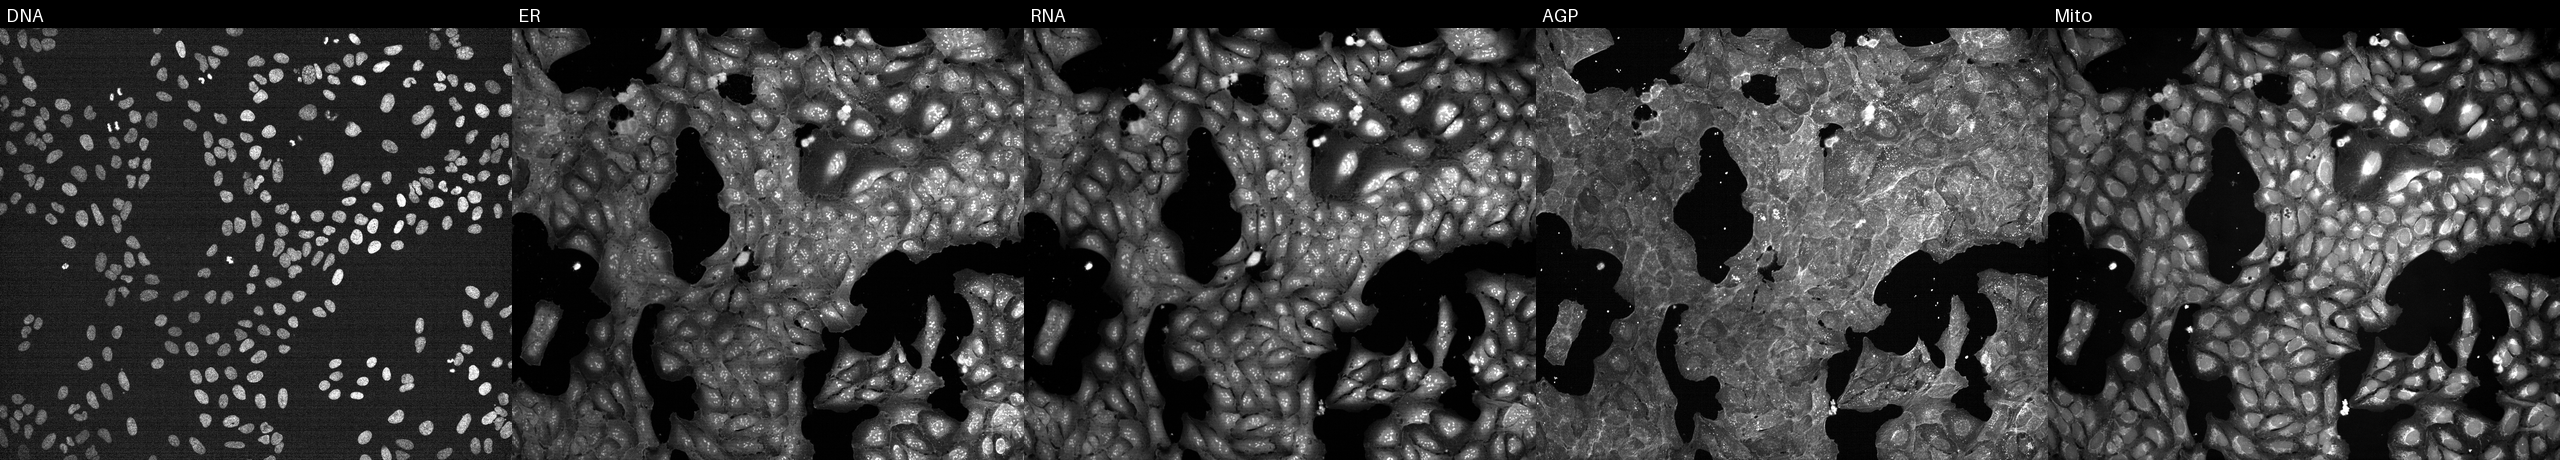
High-content fluorescence microscopy (Cell Painting). Cell line: U2OS. Perturbation: perturbed with a small-molecule compound (InChIKey ROBYKNONIPZMTK-UHFFFAOYSA-N). Panels show, left to right, DNA (nuclei); ER (endoplasmic reticulum); RNA (nucleoli and cytoplasmic RNA); AGP (actin cytoskeleton, Golgi, and plasma membrane); Mito (mitochondria).